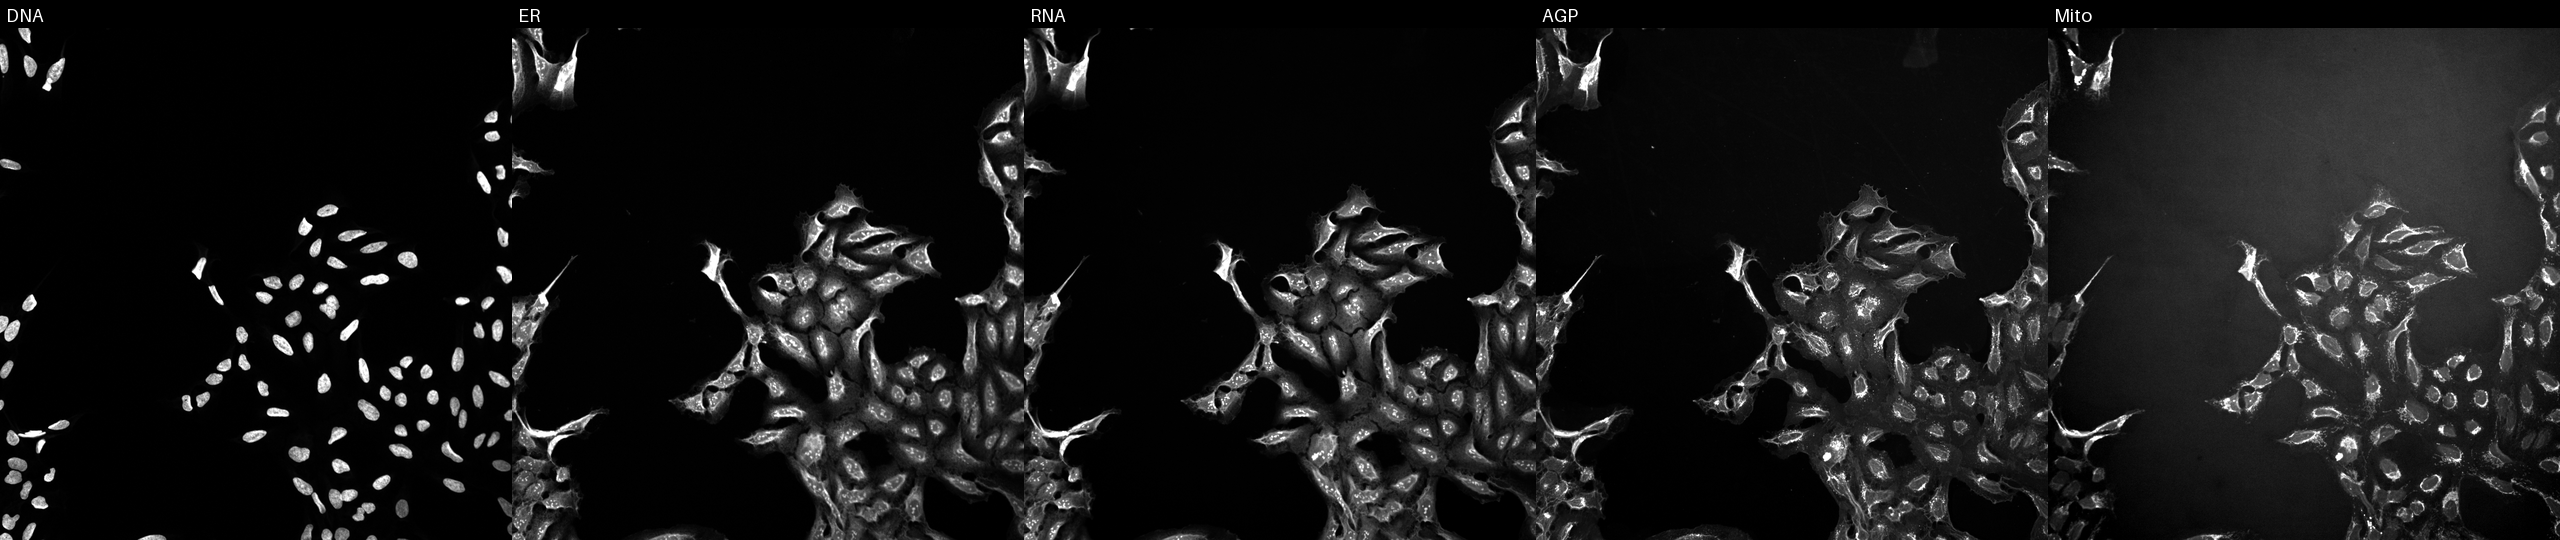
Five-channel Cell Painting image of U2OS cells treated with DMSO vehicle only (negative control) (JUMP id JCP2022_033924). From left to right: DNA, ER, RNA, AGP, and Mito.